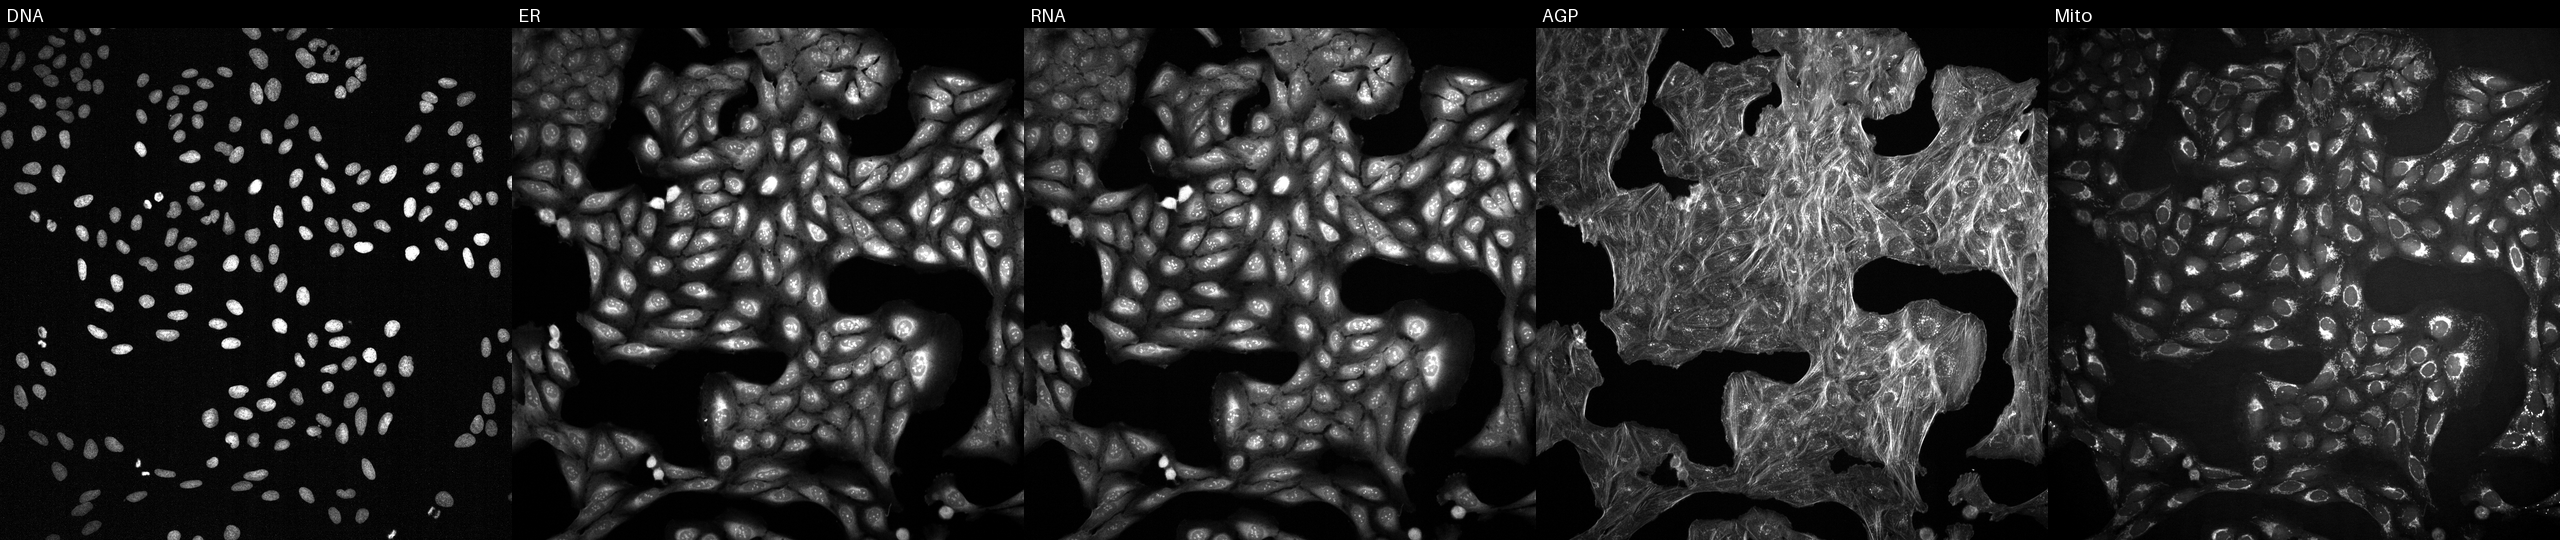
High-content fluorescence microscopy (Cell Painting). Cell line: U2OS. Perturbation: perturbed with a small-molecule compound (InChIKey QIHBWVVVRYYYRO-UHFFFAOYSA-N). Panels show, left to right, DNA (nuclei); ER (endoplasmic reticulum); RNA (nucleoli and cytoplasmic RNA); AGP (actin cytoskeleton, Golgi, and plasma membrane); Mito (mitochondria).